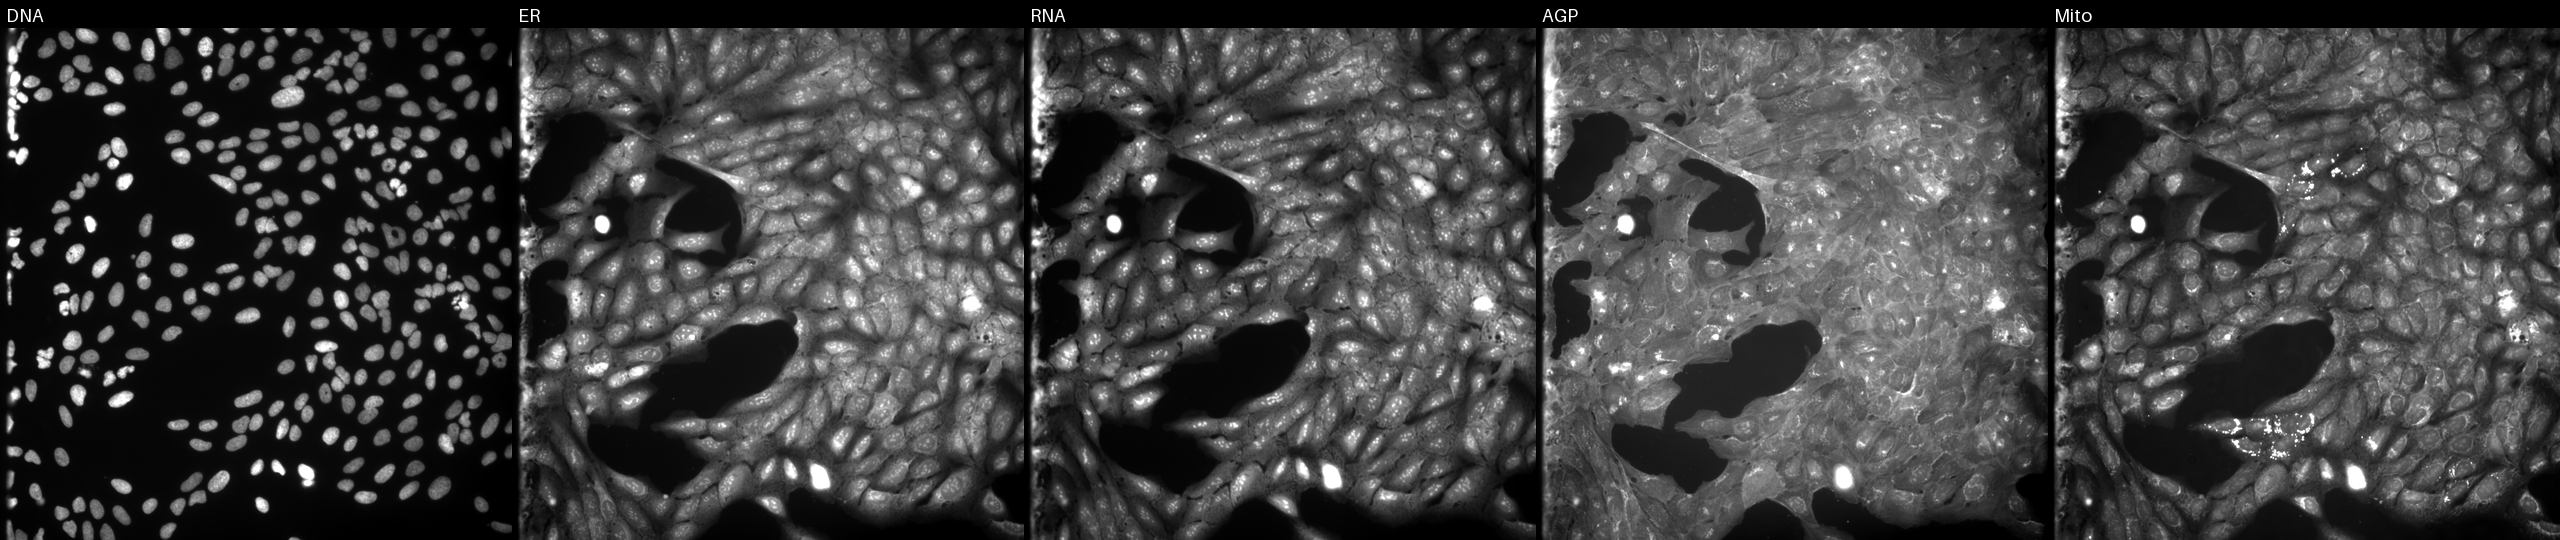
U2OS cells, Cell Painting assay, treated with a small-molecule compound (InChIKey ATKADZVINWFQOE-UHFFFAOYSA-N). Panels show, left to right, Hoechst 33342, concanavalin A, SYTO 14, phalloidin and WGA, MitoTracker. Each panel is percentile-stretched 16-bit fluorescence.